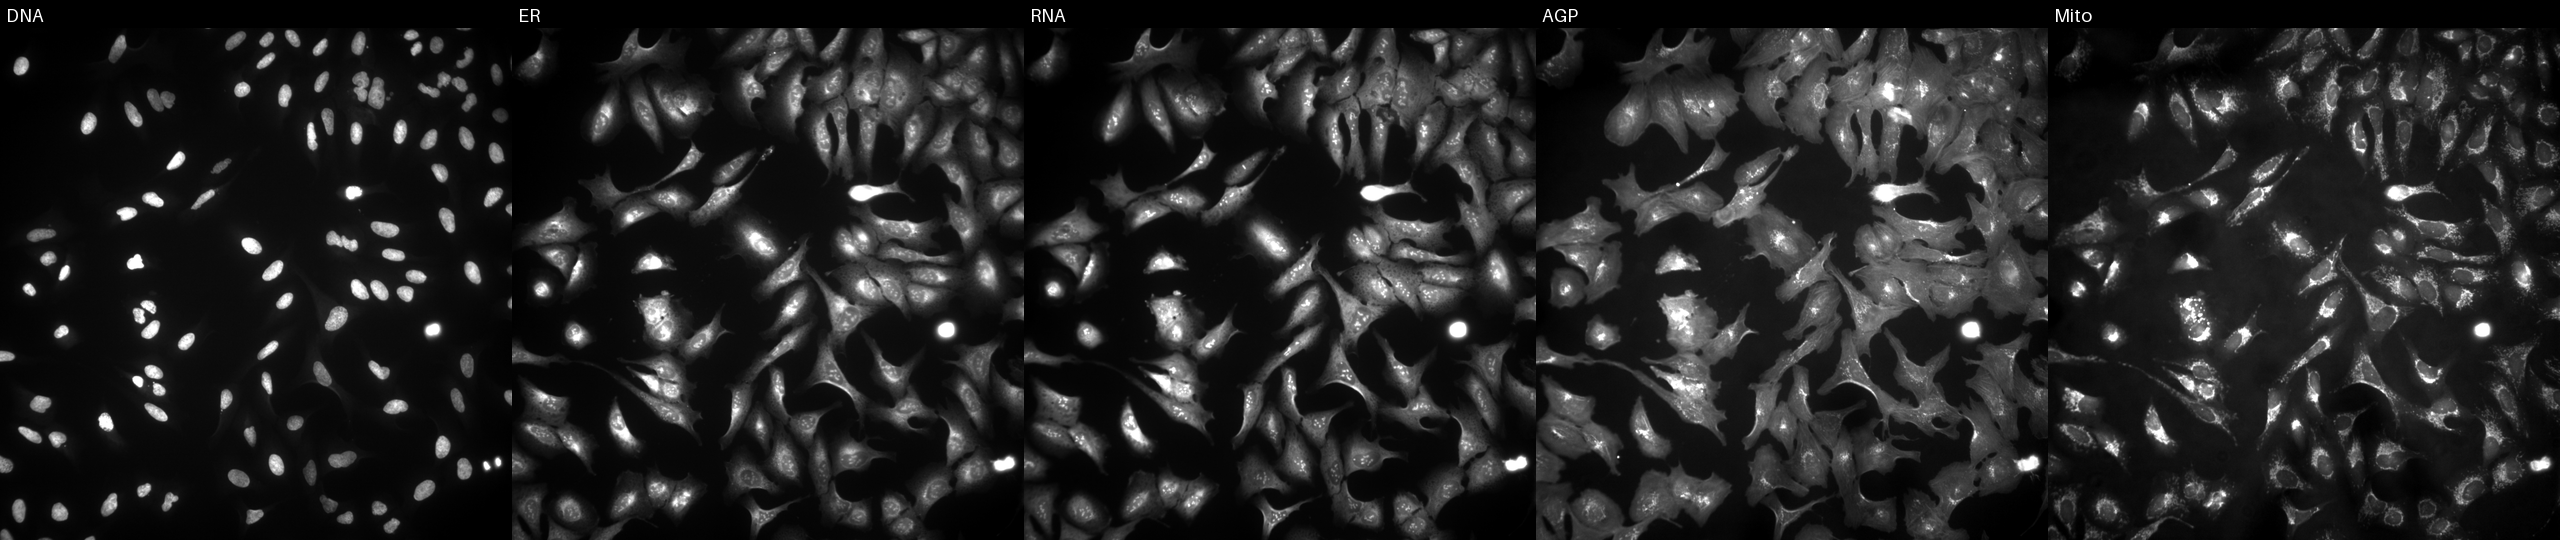
Five-channel Cell Painting image of U2OS cells expressing BFP (ORF negative control). Channels (left→right): DNA, ER, RNA, AGP, and Mito.